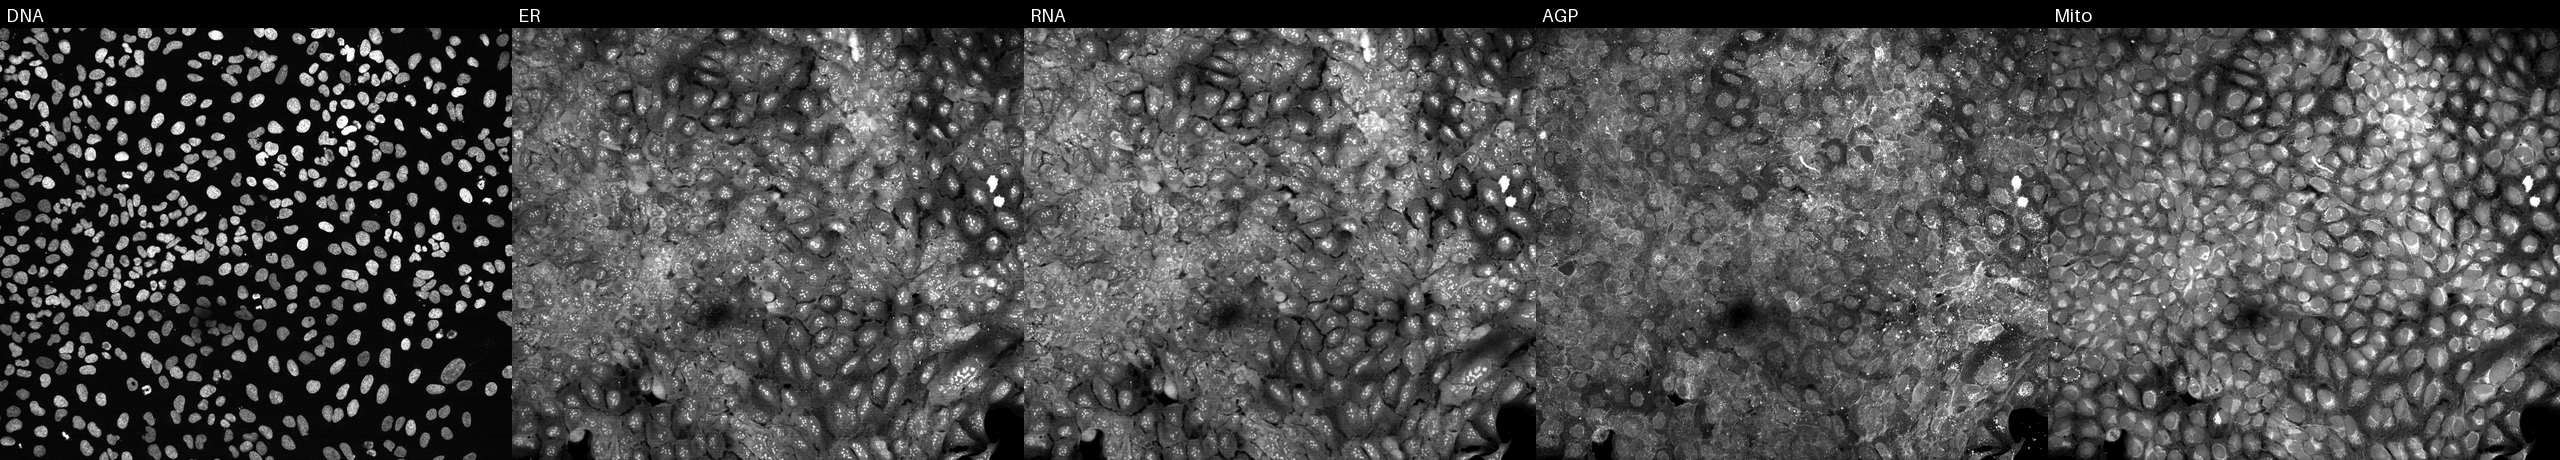
From left to right: Hoechst 33342, concanavalin A, SYTO 14, phalloidin and WGA, MitoTracker. U2OS osteosarcoma cells CRISPR-edited to disrupt CLEC1B (JUMP id JCP2022_801382). Cell Painting assay, JUMP-CP dataset. Source 13, plate CP-CC9-R1-01, well D08.